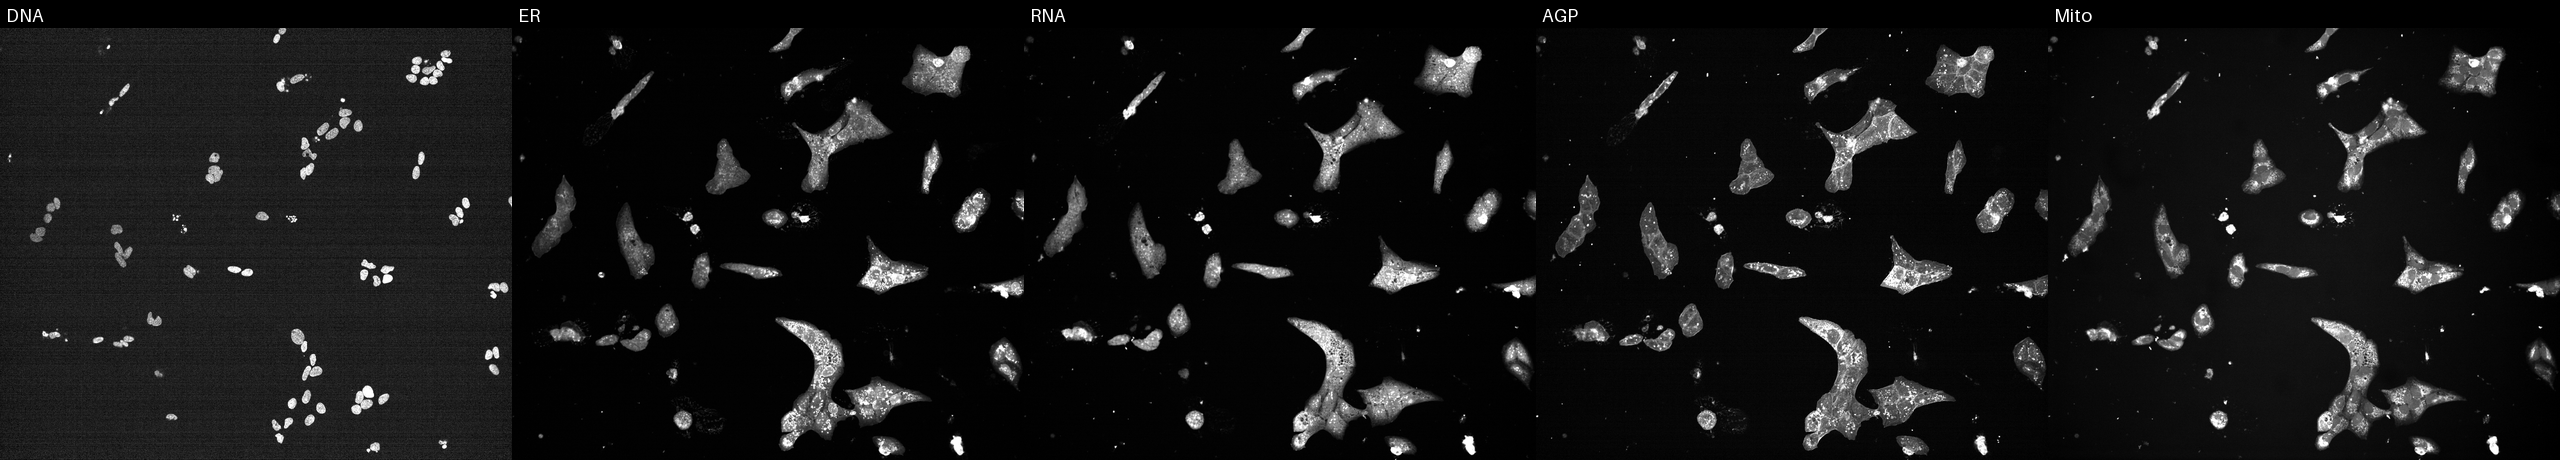
Five-channel Cell Painting image of U2OS cells treated with a small-molecule compound (InChIKey NBTNHSGBRGTFJS-UHFFFAOYSA-N) (JUMP id JCP2022_057971). Panels show, left to right, DNA (nuclei); ER (endoplasmic reticulum); RNA (nucleoli and cytoplasmic RNA); AGP (actin cytoskeleton, Golgi, and plasma membrane); Mito (mitochondria).